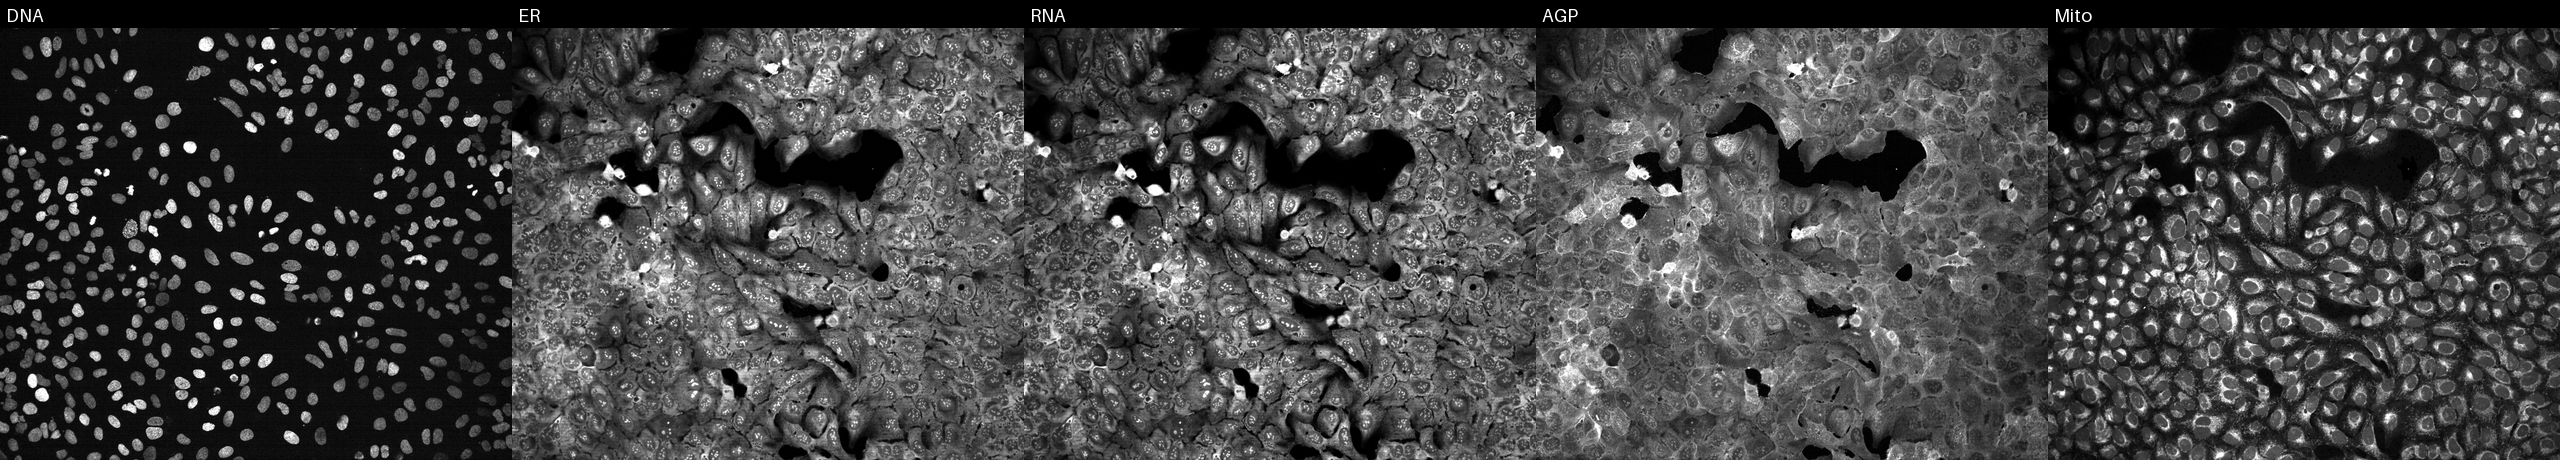
From left to right: DNA, ER, RNA, AGP, and Mito. U2OS osteosarcoma cells CRISPR-edited to disrupt MEST. Cell Painting assay, JUMP-CP dataset. Source 13, plate CP-CC9-R3-02, well B21.